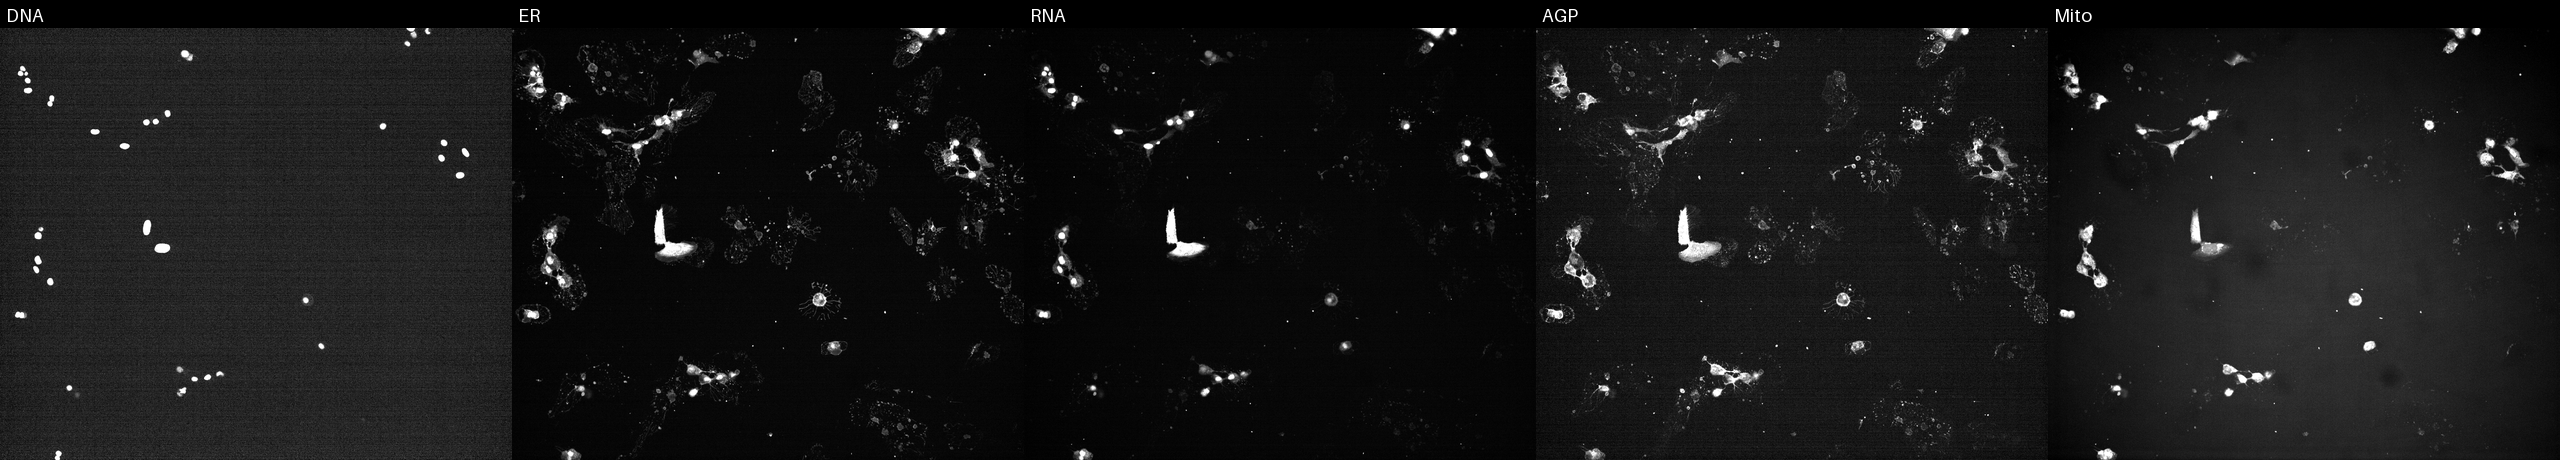
JUMP Cell Painting — TARGET2 plate. U2OS cells treated with a small-molecule compound (InChIKey DUKQPWDVIZDABV-UHFFFAOYSA-N). Panels show, left to right, DNA (nuclei); ER (endoplasmic reticulum); RNA (nucleoli and cytoplasmic RNA); AGP (actin cytoskeleton, Golgi, and plasma membrane); Mito (mitochondria).